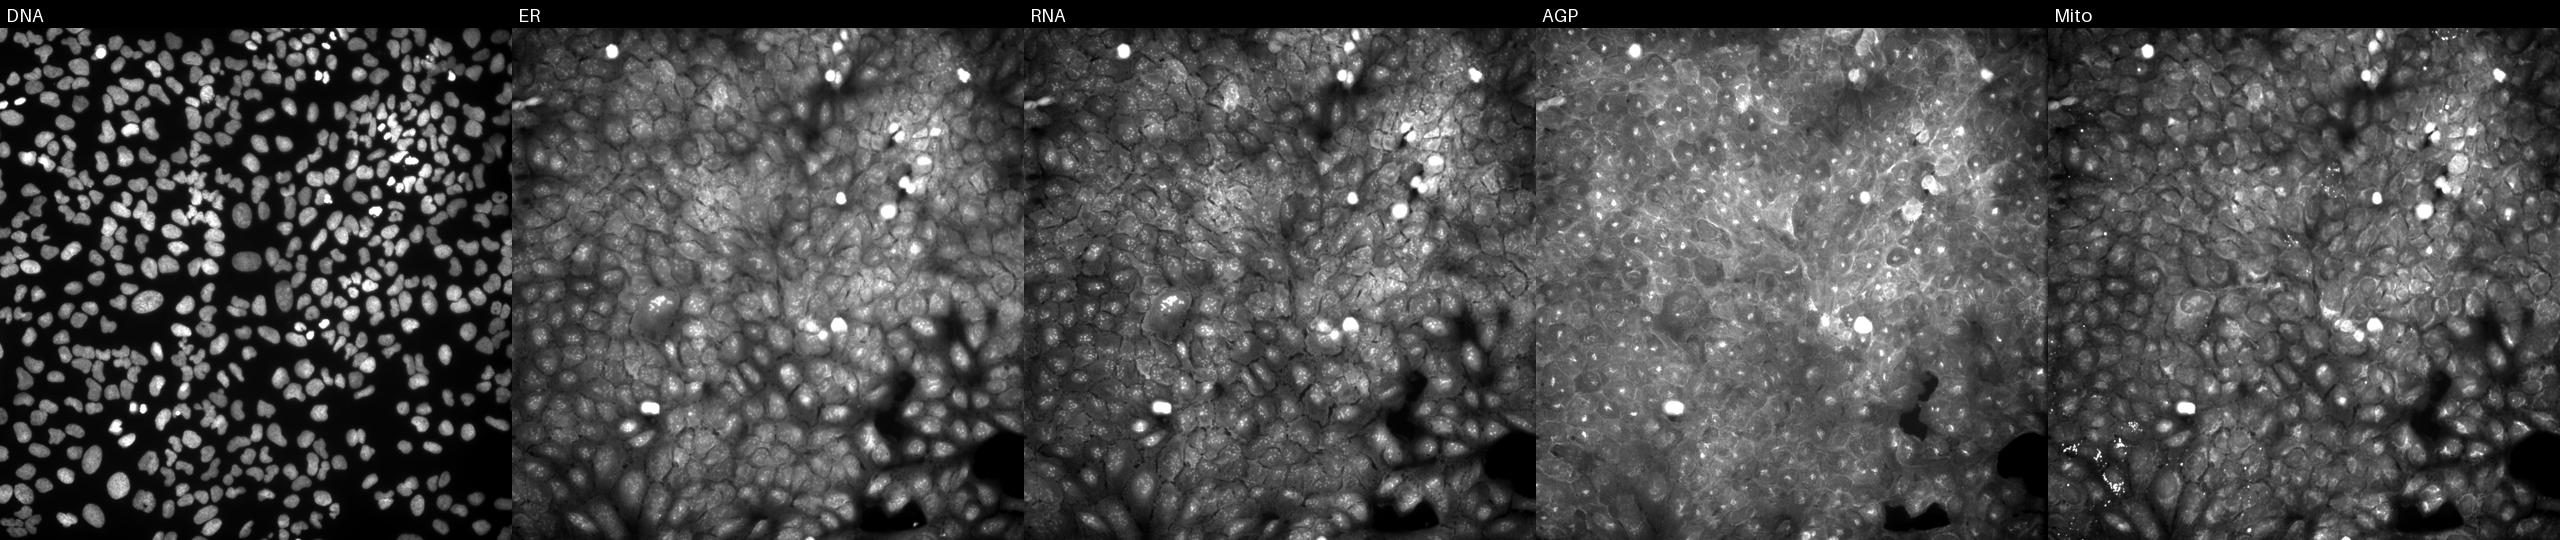
U2OS cells, Cell Painting assay, exposed to DMSO alone as a negative control. From left to right: DNA, ER, RNA, AGP, and Mito. Each panel is percentile-stretched 16-bit fluorescence.